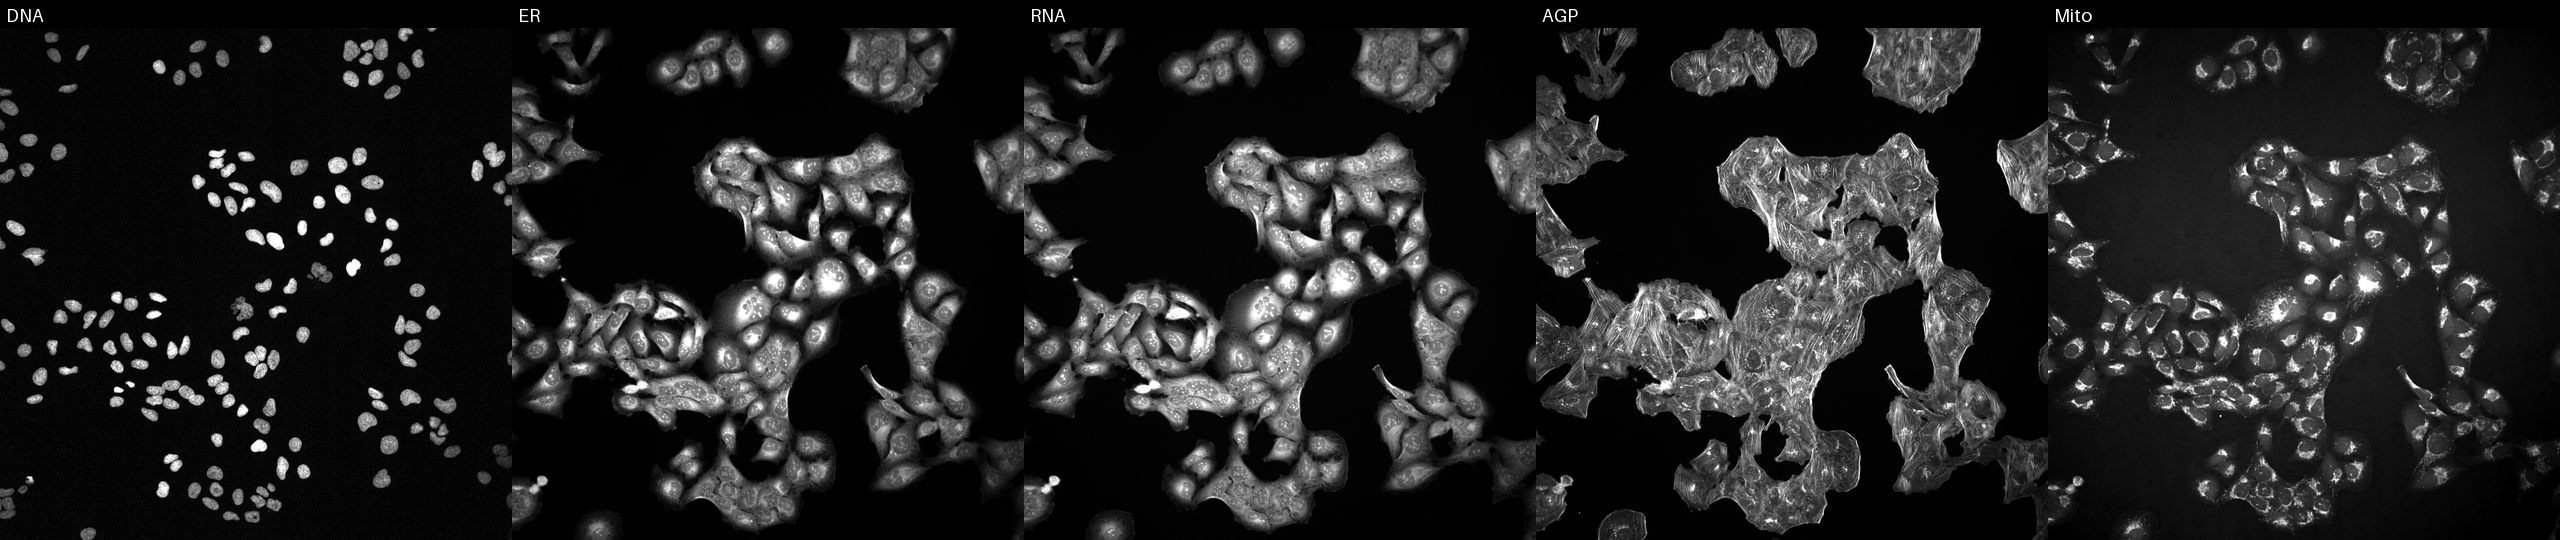
High-content fluorescence microscopy (Cell Painting). Cell line: U2OS. Perturbation: treated with NVS-PAK1-1 (positive-control compound) (JUMP id JCP2022_064022). The five panels, left to right, show DNA, ER, RNA, AGP, and Mito. Source 2, plate 1053601763, well F01.